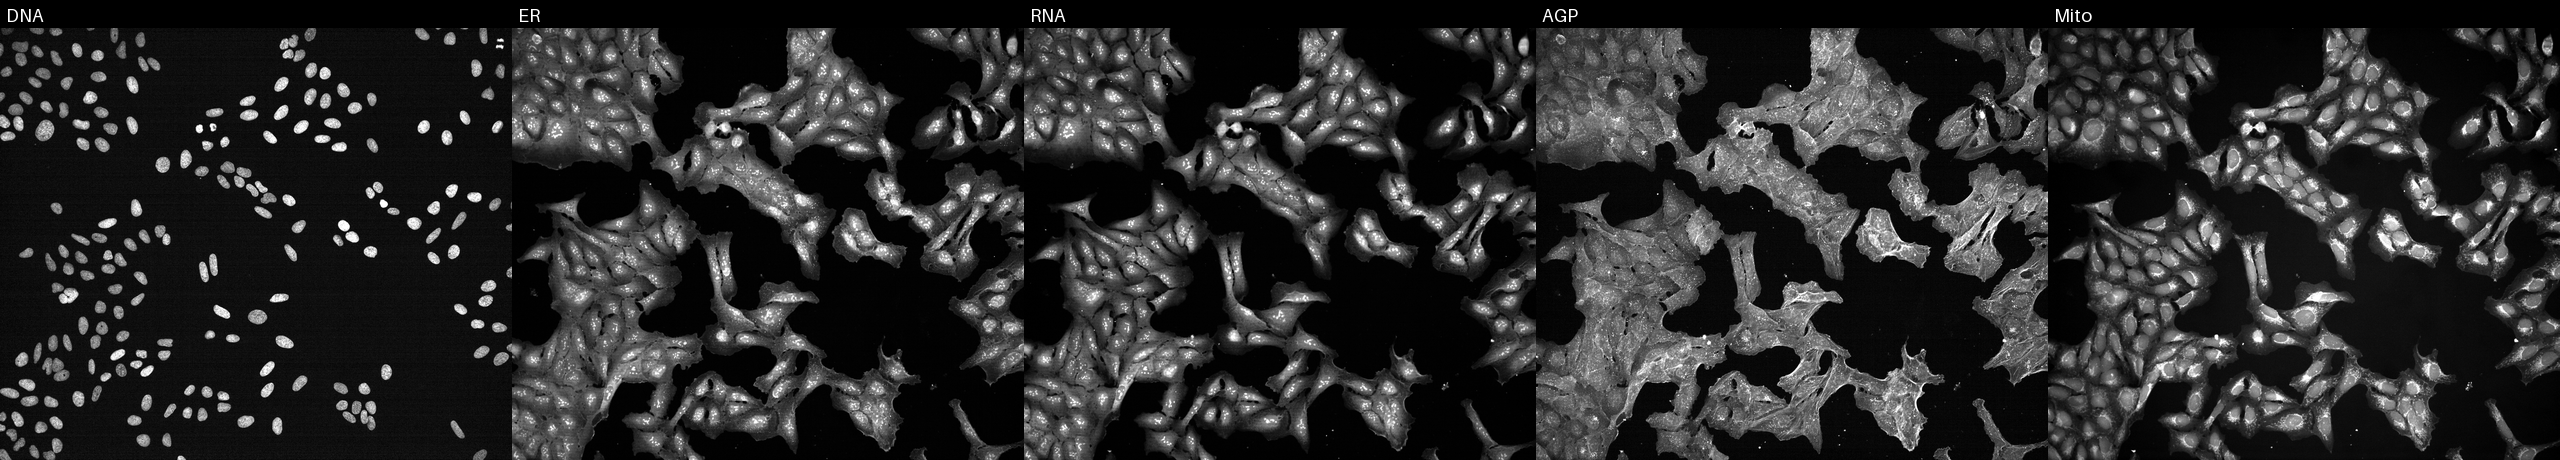
U2OS cells, Cell Painting assay, treated with a small-molecule compound (InChIKey ODUOJXZPIYUATO-UHFFFAOYSA-N). From left to right: DNA (nuclei); ER (endoplasmic reticulum); RNA (nucleoli and cytoplasmic RNA); AGP (actin cytoskeleton, Golgi, and plasma membrane); Mito (mitochondria). Each panel is percentile-stretched 16-bit fluorescence.